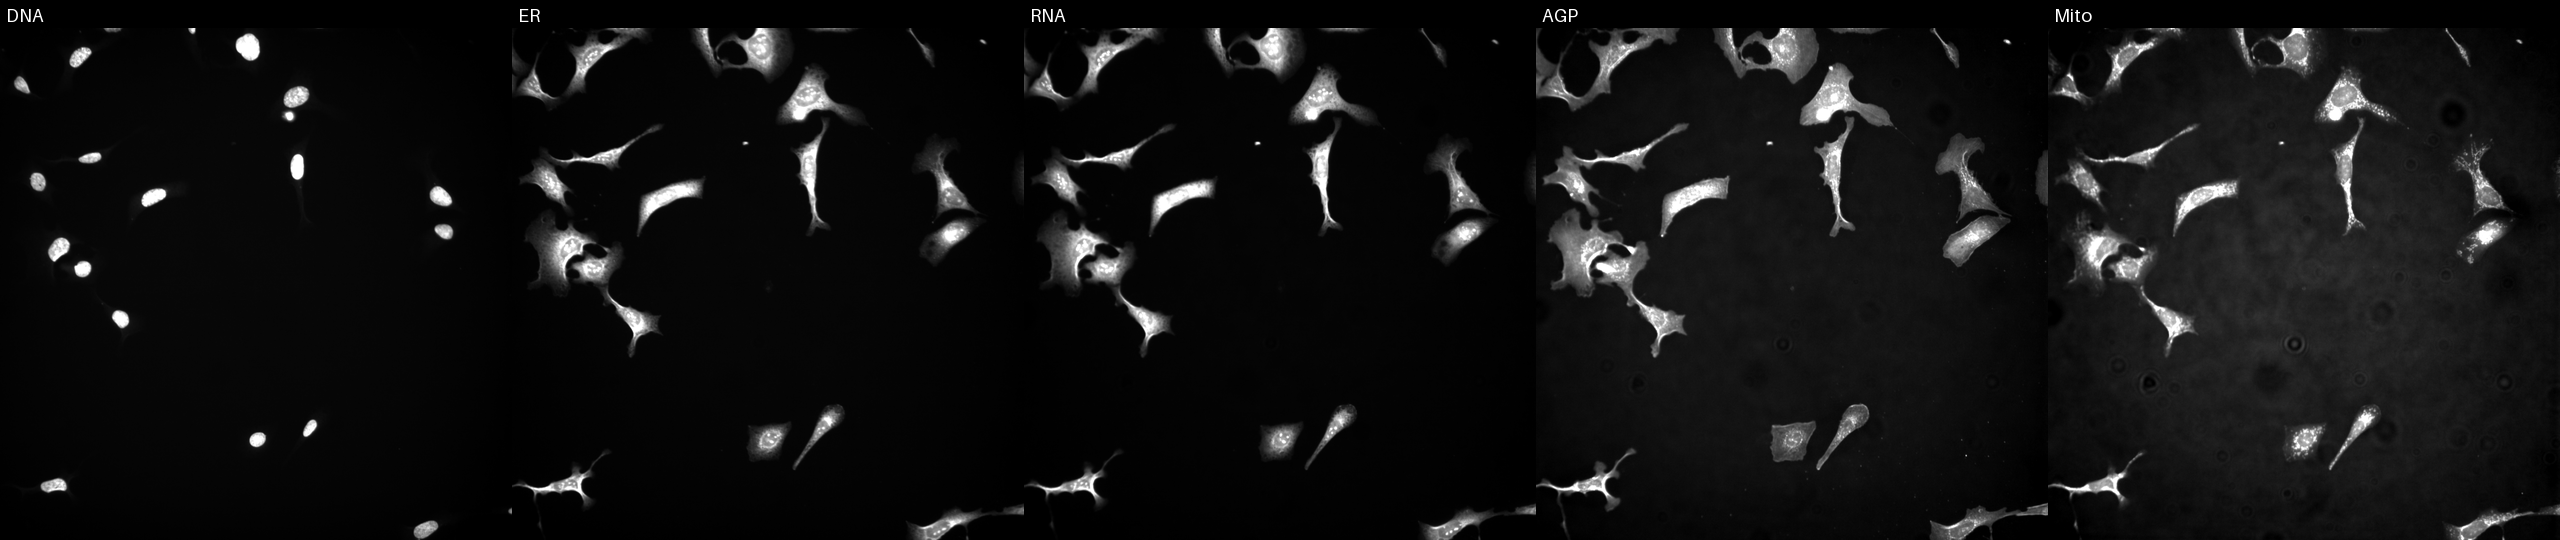
High-content fluorescence microscopy (Cell Painting). Cell line: U2OS. Perturbation: overexpressing TSSK2 via ORF transduction (JUMP id JCP2022_914036). Channels (left→right): DNA, ER, RNA, AGP, and Mito.